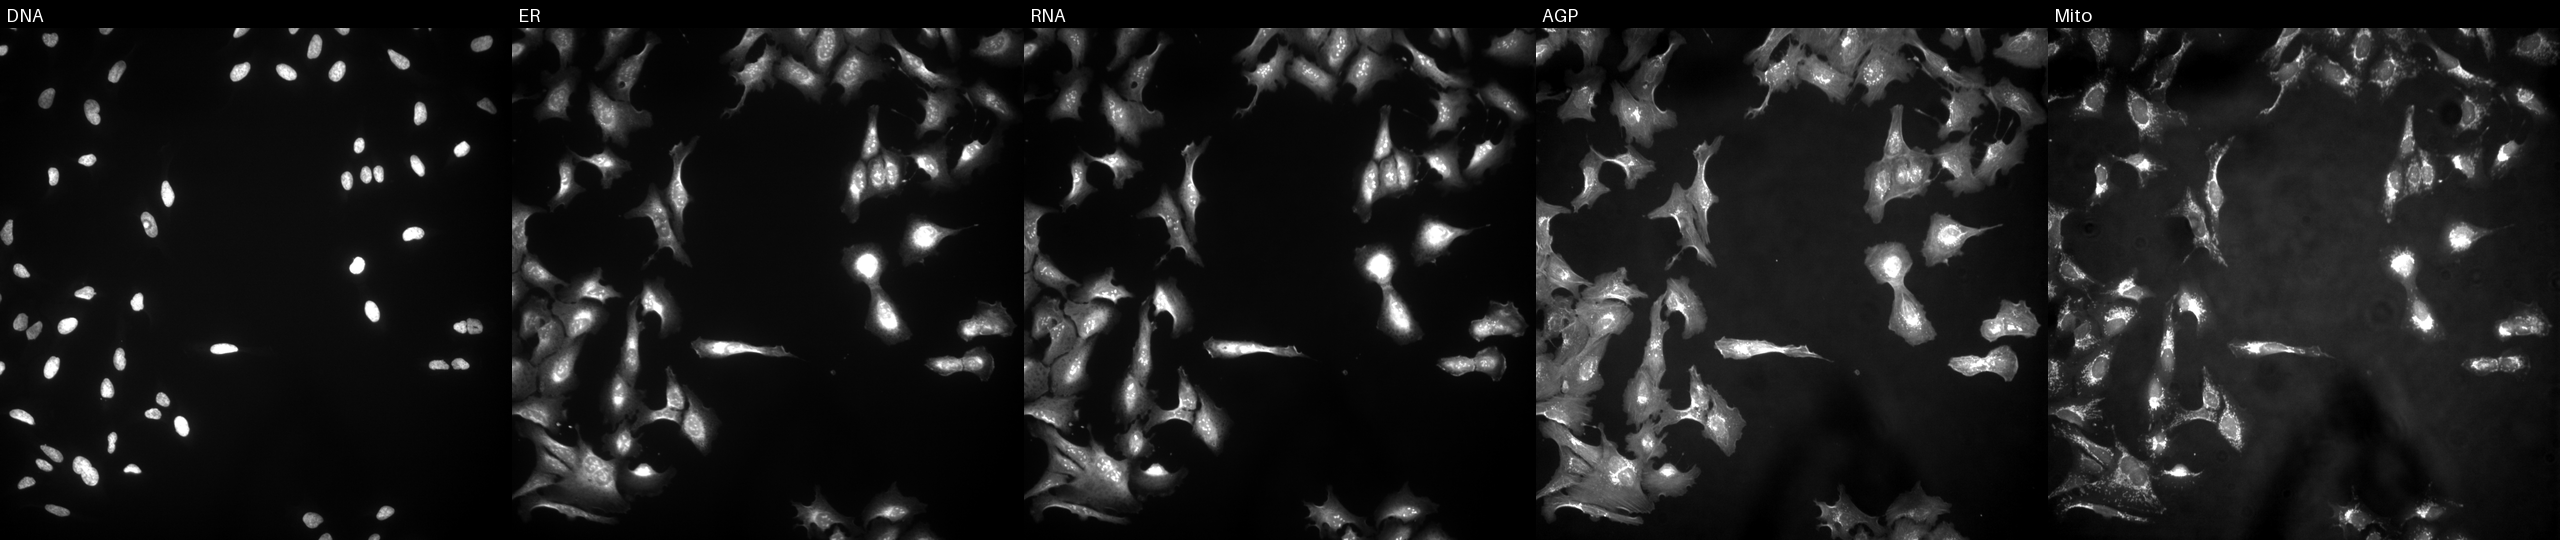
This image strip shows the five Cell Painting channels for a single field of U2OS cells transduced with an ORF construct for CS. Channels (left→right): DNA (nuclei); ER (endoplasmic reticulum); RNA (nucleoli and cytoplasmic RNA); AGP (actin cytoskeleton, Golgi, and plasma membrane); Mito (mitochondria). Source 4, plate BR00123506, well O04.